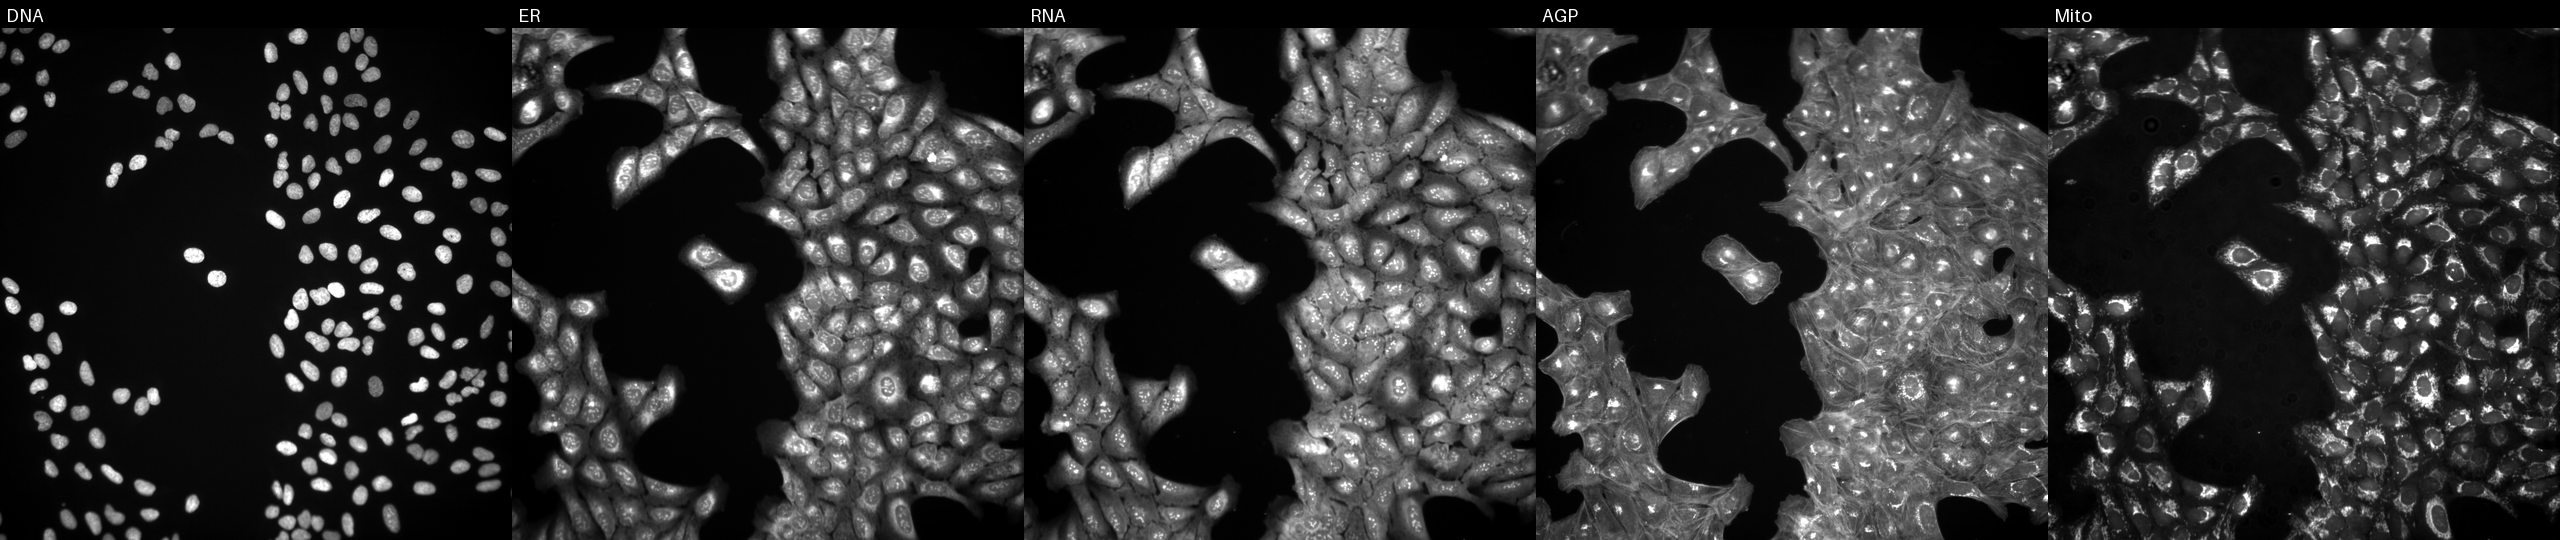
High-content fluorescence microscopy (Cell Painting). Cell line: U2OS. Perturbation: treated with DMSO vehicle only (negative control) (JUMP id JCP2022_033924). Panels show, left to right, Hoechst 33342, concanavalin A, SYTO 14, phalloidin and WGA, MitoTracker.